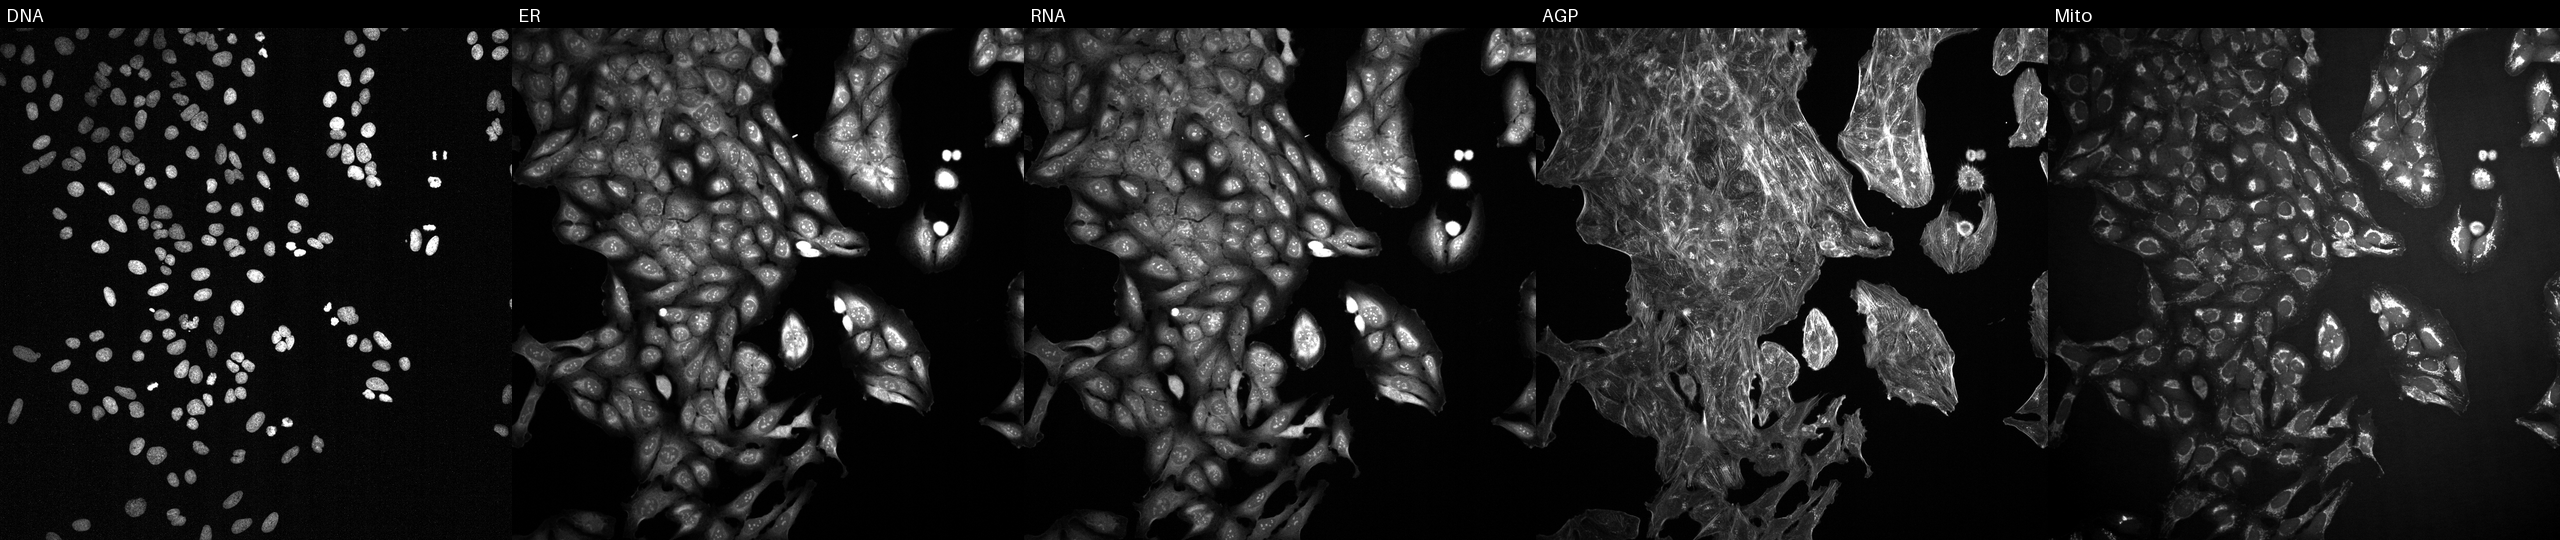
High-content fluorescence microscopy (Cell Painting). Cell line: U2OS. Perturbation: exposed to DMSO alone as a negative control (JUMP id JCP2022_033924). Panels show, left to right, Hoechst 33342, concanavalin A, SYTO 14, phalloidin and WGA, MitoTracker. Source 2, plate 1053599503, well L03.